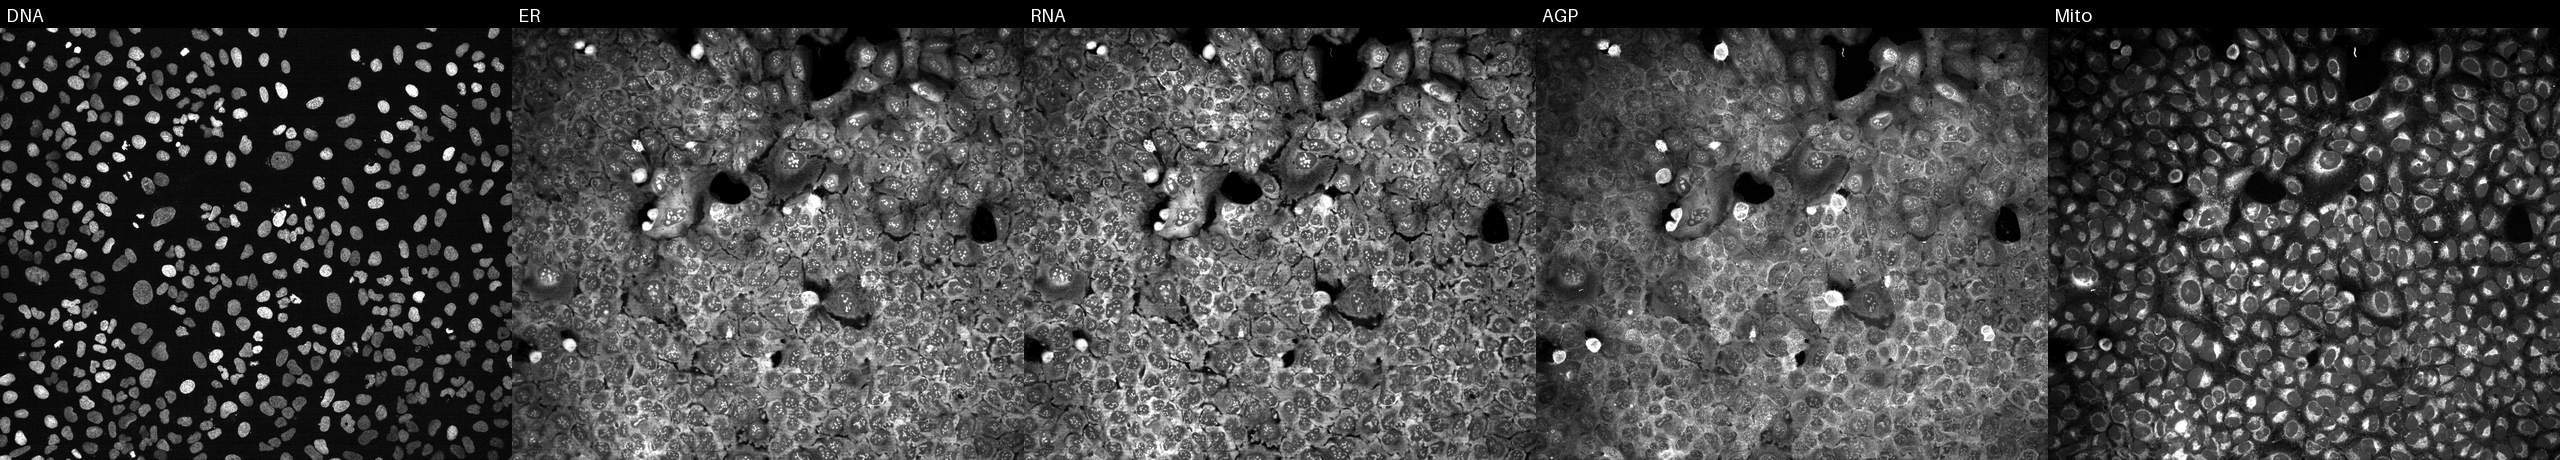
This image strip shows the five Cell Painting channels for a single field of U2OS cells CRISPR-edited to disrupt ASAH2. Panels show, left to right, DNA (nuclei); ER (endoplasmic reticulum); RNA (nucleoli and cytoplasmic RNA); AGP (actin cytoskeleton, Golgi, and plasma membrane); Mito (mitochondria). Source 13, plate CP-CC9-R4-03, well J19.